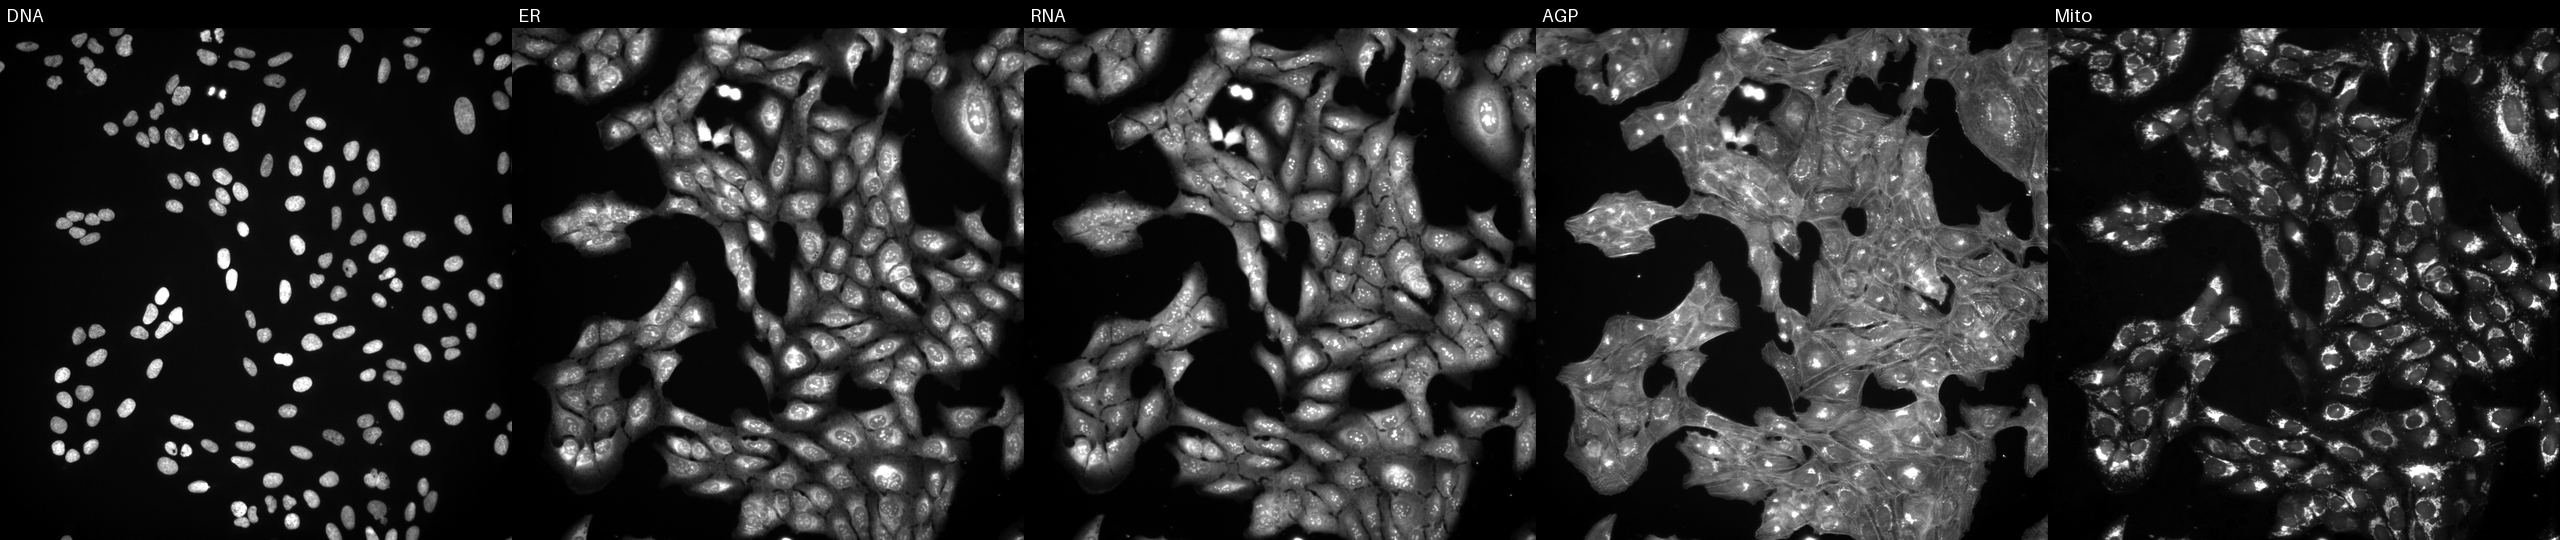
Panels show, left to right, DNA (nuclei); ER (endoplasmic reticulum); RNA (nucleoli and cytoplasmic RNA); AGP (actin cytoskeleton, Golgi, and plasma membrane); Mito (mitochondria). U2OS osteosarcoma cells treated with a small-molecule compound (InChIKey OWXADRKKGKVTHW-UHFFFAOYSA-N) [SMILES: Cc1cc(C)c(C(=O)CSc2n[nH]c(=O)n2C2CC2)cc1C] (JUMP id JCP2022_066670). Cell Painting assay, JUMP-CP dataset.